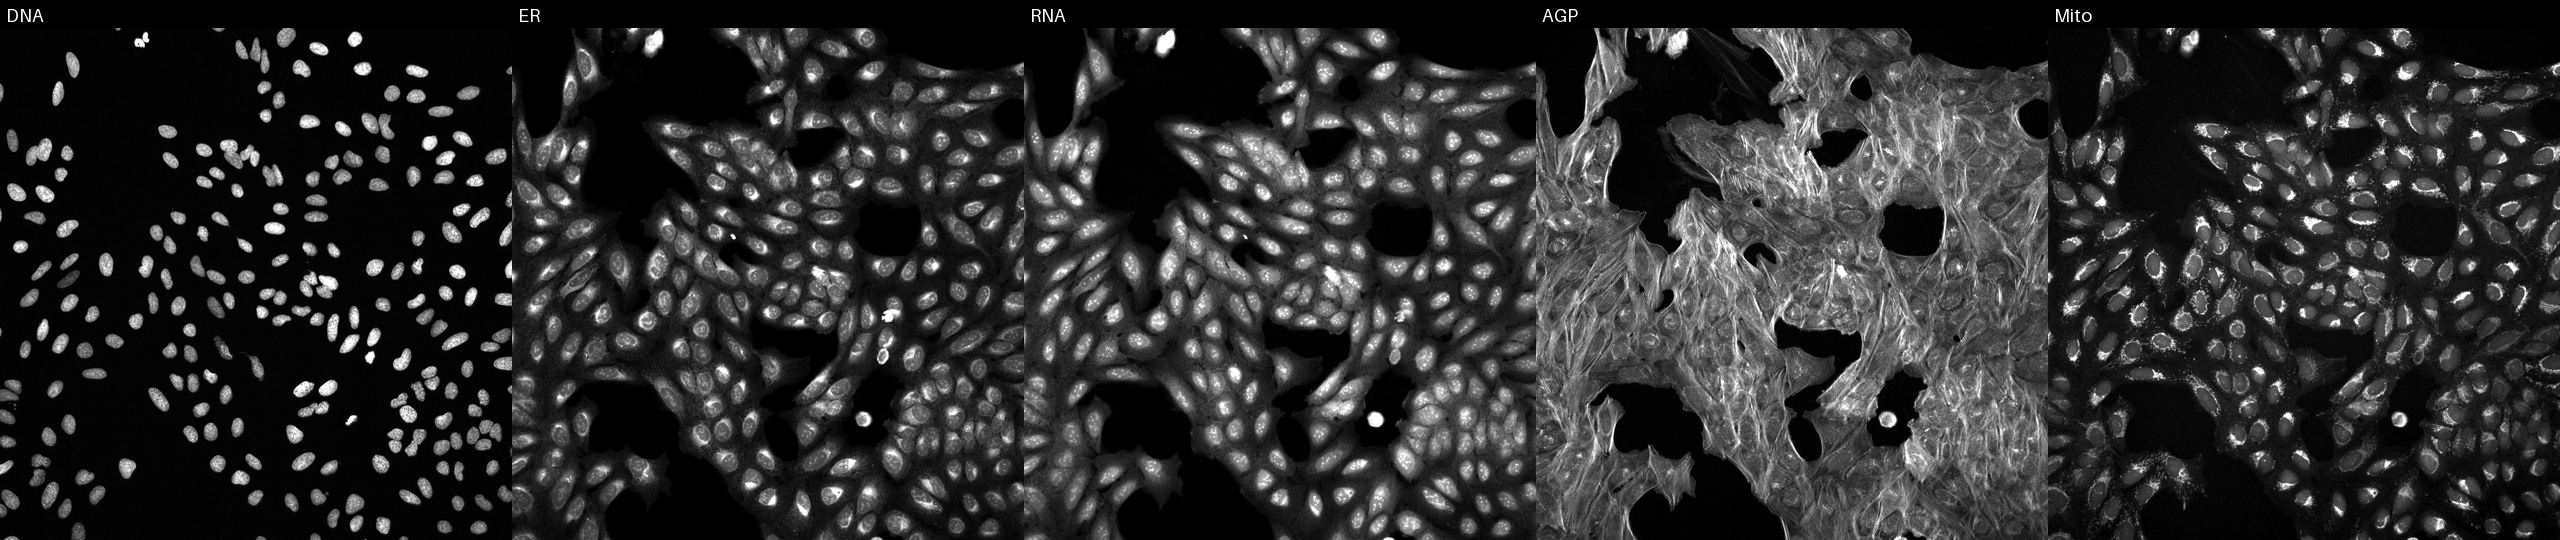
This image strip shows the five Cell Painting channels for a single field of U2OS cells perturbed with a small-molecule compound (InChIKey KJFMBFZCATUALV-UHFFFAOYSA-N). Channels (left→right): DNA, ER, RNA, AGP, and Mito.